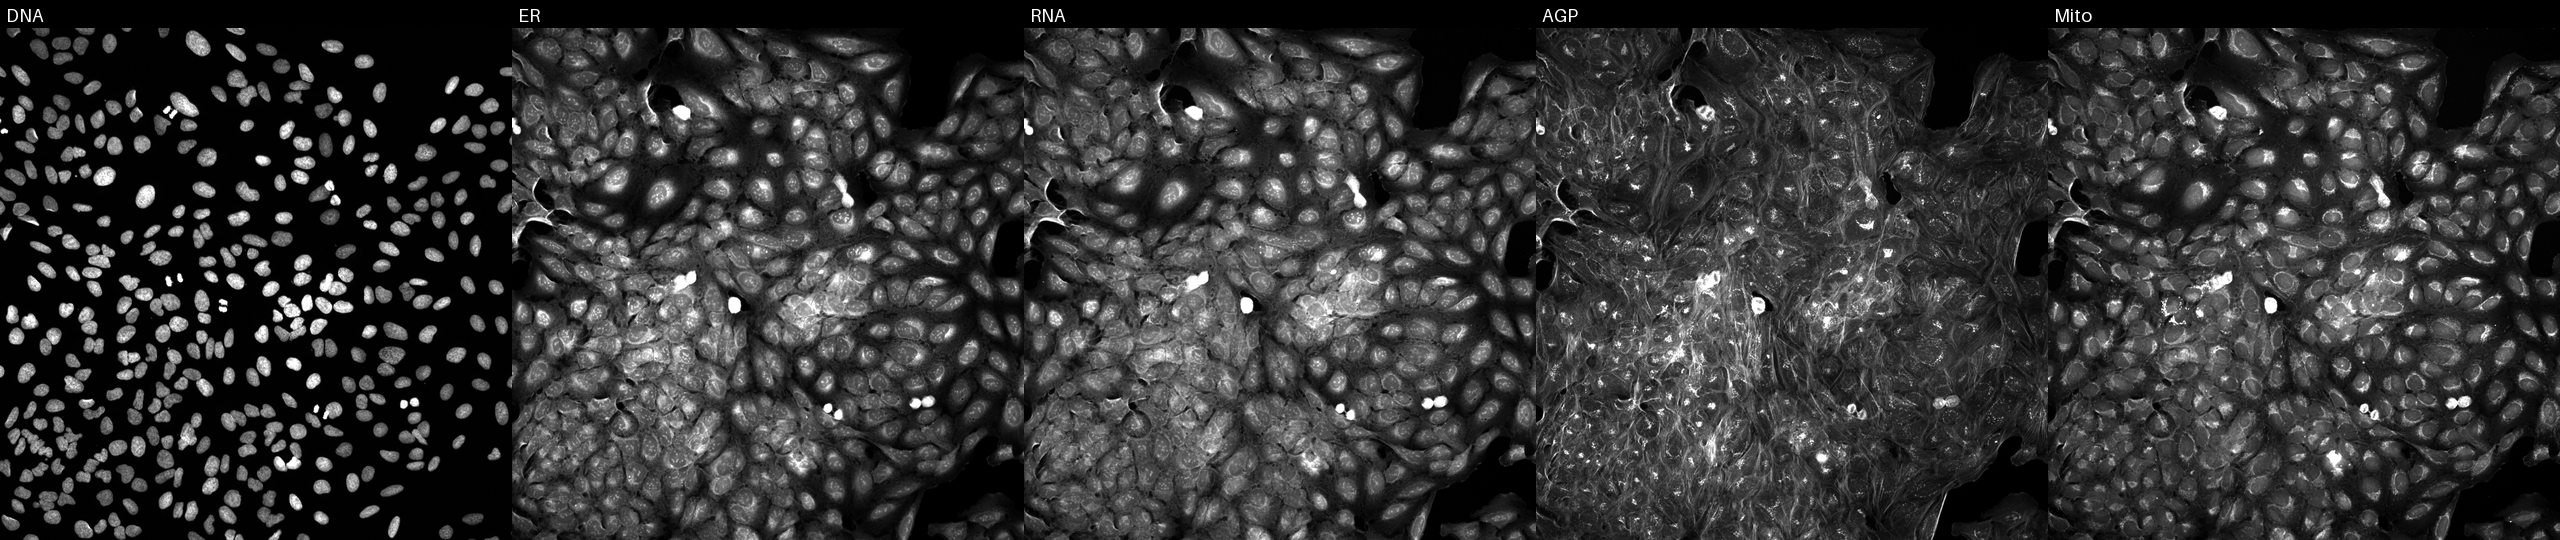
Five-channel Cell Painting image of U2OS cells perturbed with a small-molecule compound (JUMP id JCP2022_097711). Panels show, left to right, Hoechst 33342, concanavalin A, SYTO 14, phalloidin and WGA, MitoTracker.